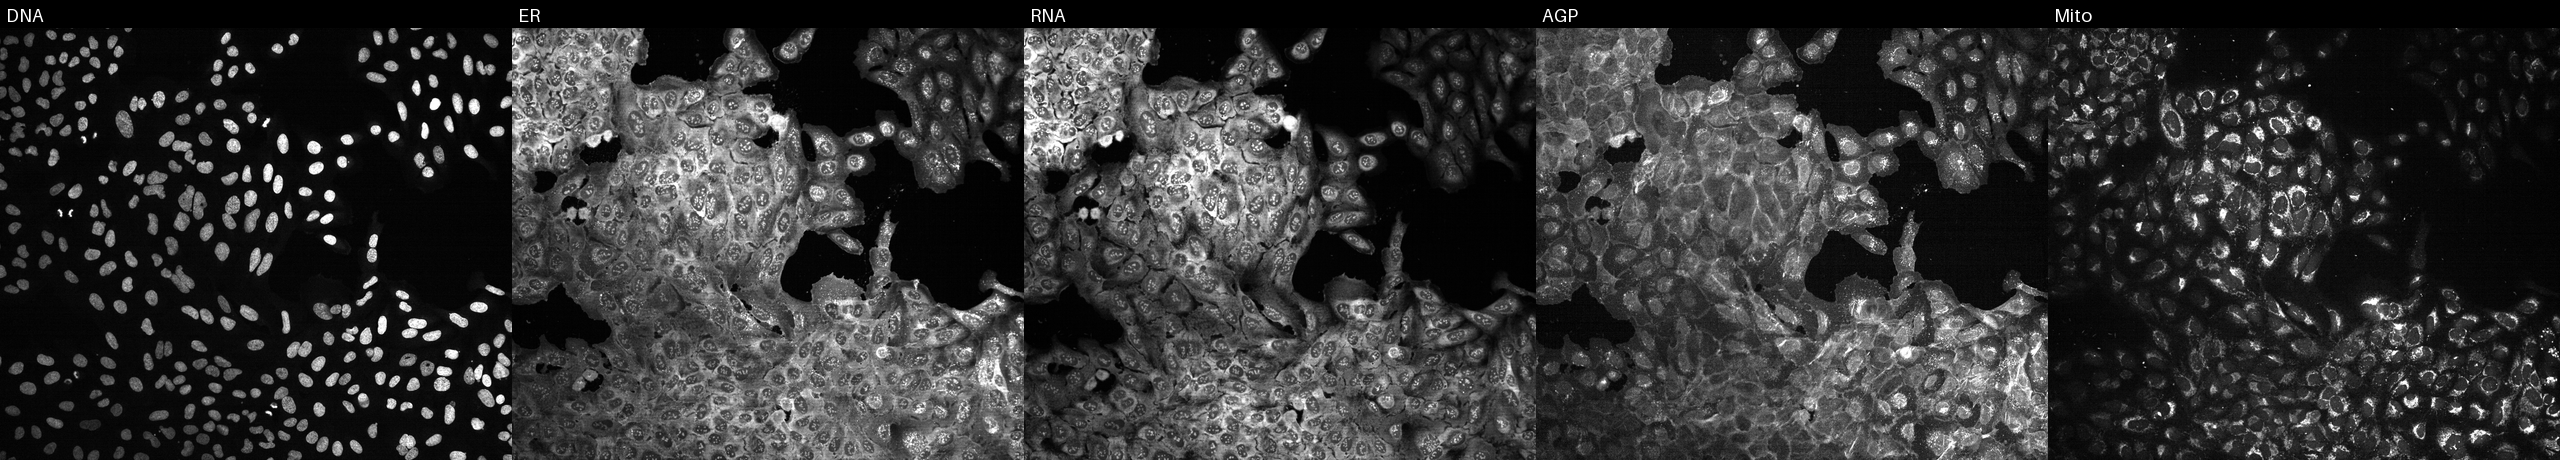
High-content fluorescence microscopy (Cell Painting). Cell line: U2OS. Perturbation: CRISPR-edited to disrupt EGLN3 (JUMP id JCP2022_802029). The five panels, left to right, show DNA (nuclei); ER (endoplasmic reticulum); RNA (nucleoli and cytoplasmic RNA); AGP (actin cytoskeleton, Golgi, and plasma membrane); Mito (mitochondria).